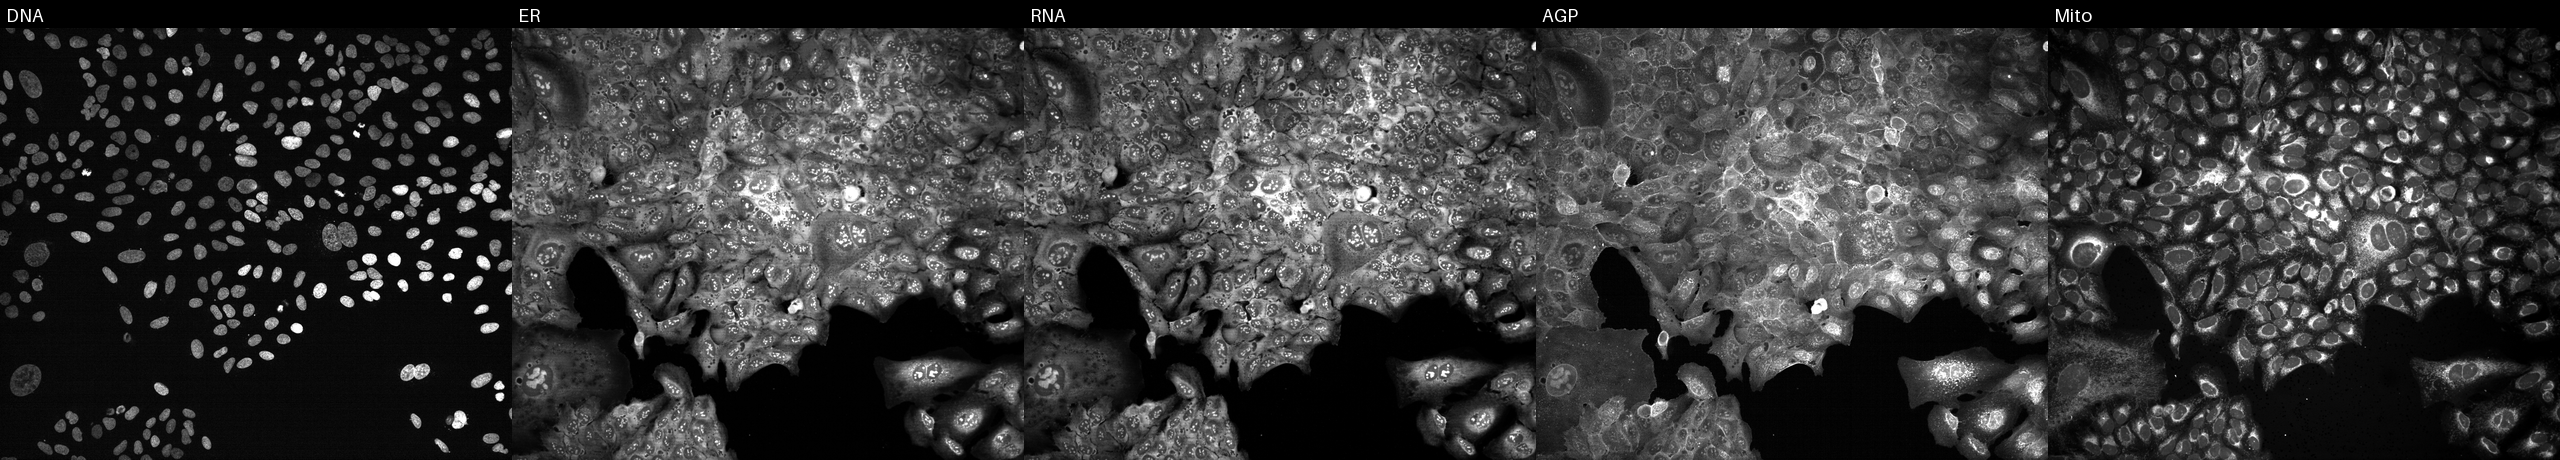
JUMP Cell Painting — CRISPR plate. U2OS cells CRISPR-edited to disrupt FDFT1 (JUMP id JCP2022_802354). Channels (left→right): Hoechst 33342, concanavalin A, SYTO 14, phalloidin and WGA, MitoTracker.